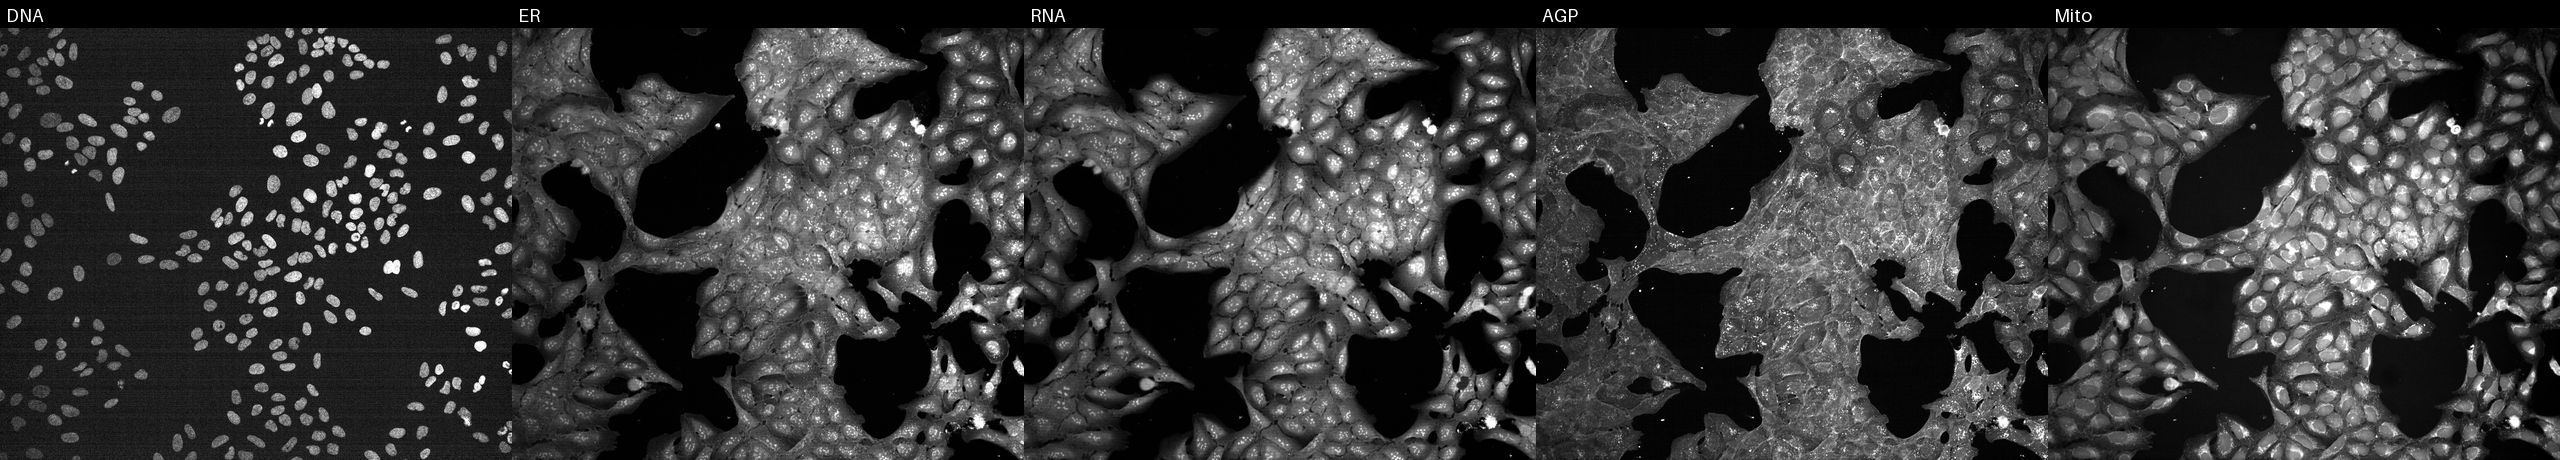
This image strip shows the five Cell Painting channels for a single field of U2OS cells perturbed with a small-molecule compound (InChIKey WPEWQEMJFLWMLV-UHFFFAOYSA-N) (JUMP id JCP2022_100264). From left to right: DNA (nuclei); ER (endoplasmic reticulum); RNA (nucleoli and cytoplasmic RNA); AGP (actin cytoskeleton, Golgi, and plasma membrane); Mito (mitochondria).